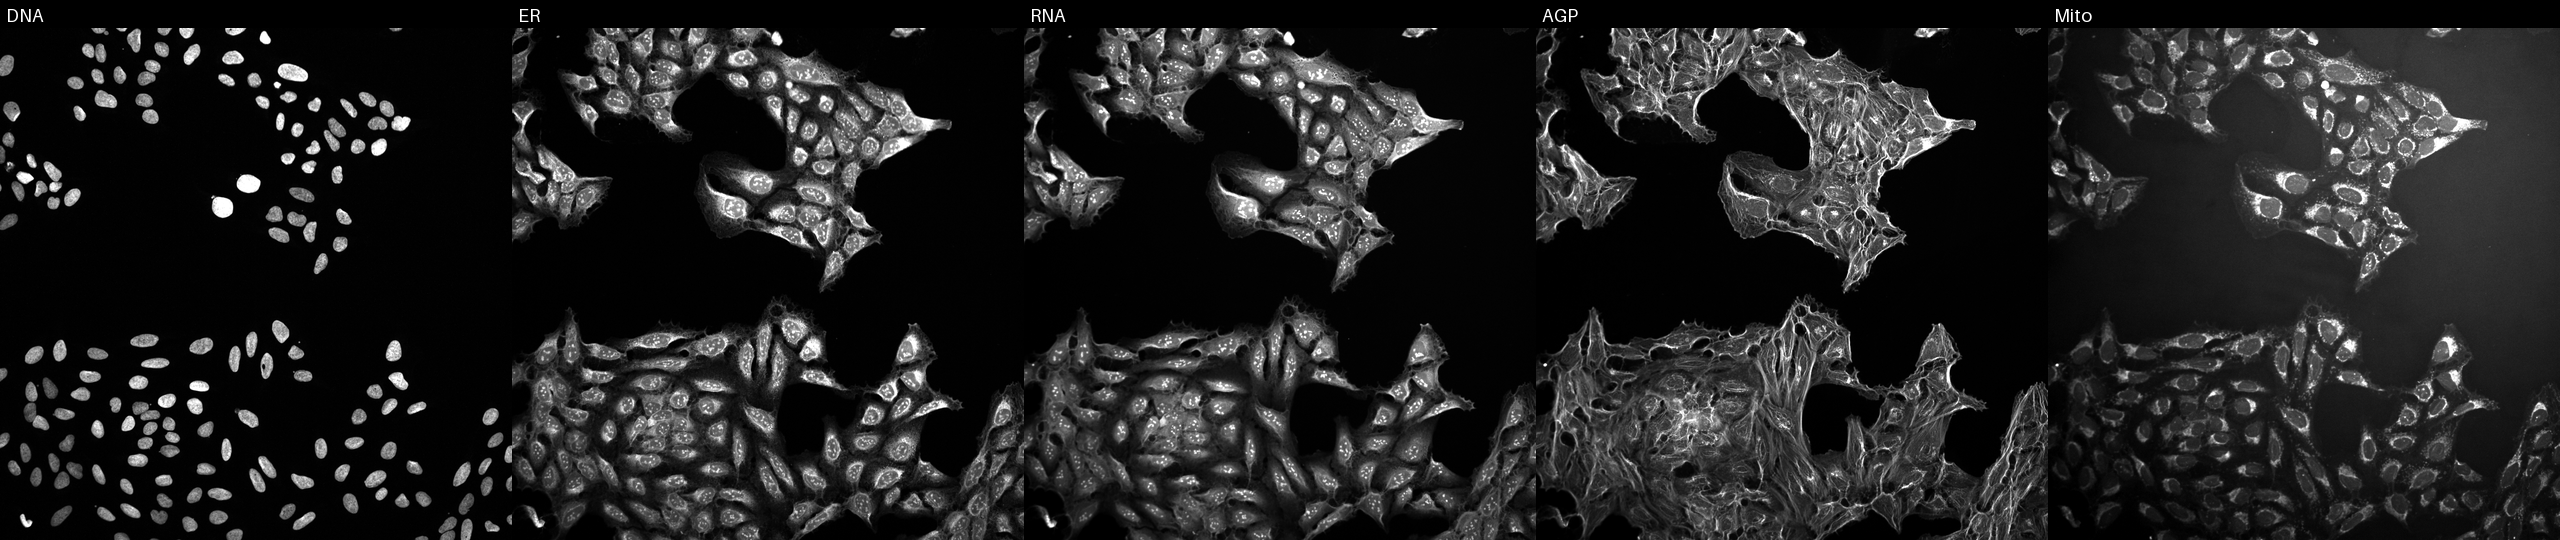
U2OS cells, Cell Painting assay, treated with a small-molecule compound (InChIKey MENNDDDTIIZDDN-UHFFFAOYSA-N) (JUMP id JCP2022_053626). From left to right: DNA, ER, RNA, AGP, and Mito. Each panel is percentile-stretched 16-bit fluorescence.